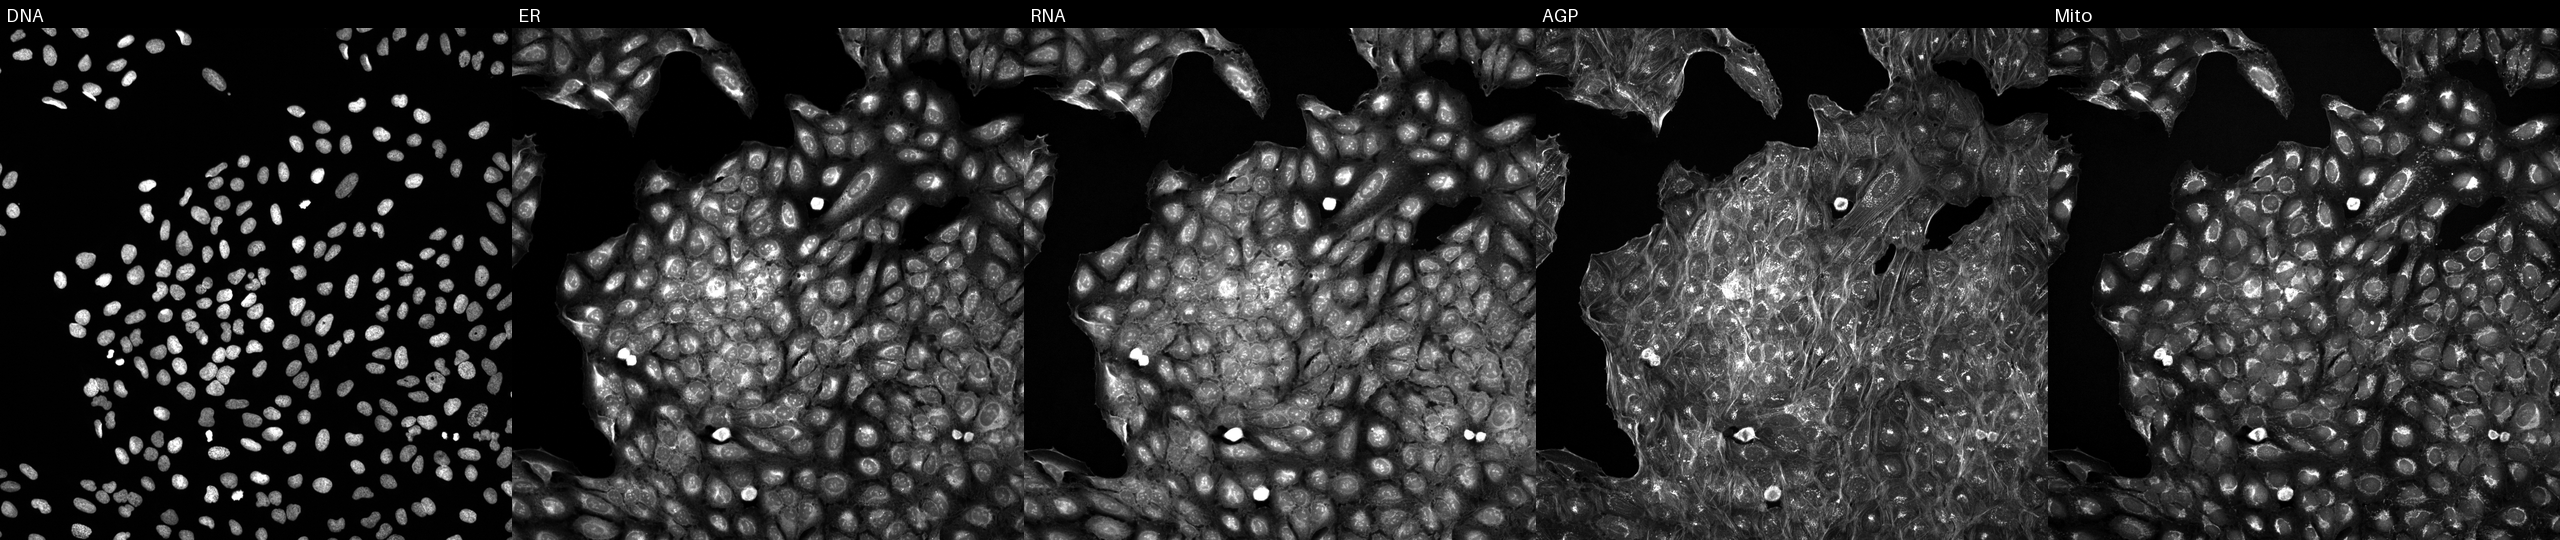
Five-channel Cell Painting image of U2OS cells perturbed with a small-molecule compound (JUMP id JCP2022_074697). Panels show, left to right, DNA (nuclei); ER (endoplasmic reticulum); RNA (nucleoli and cytoplasmic RNA); AGP (actin cytoskeleton, Golgi, and plasma membrane); Mito (mitochondria).